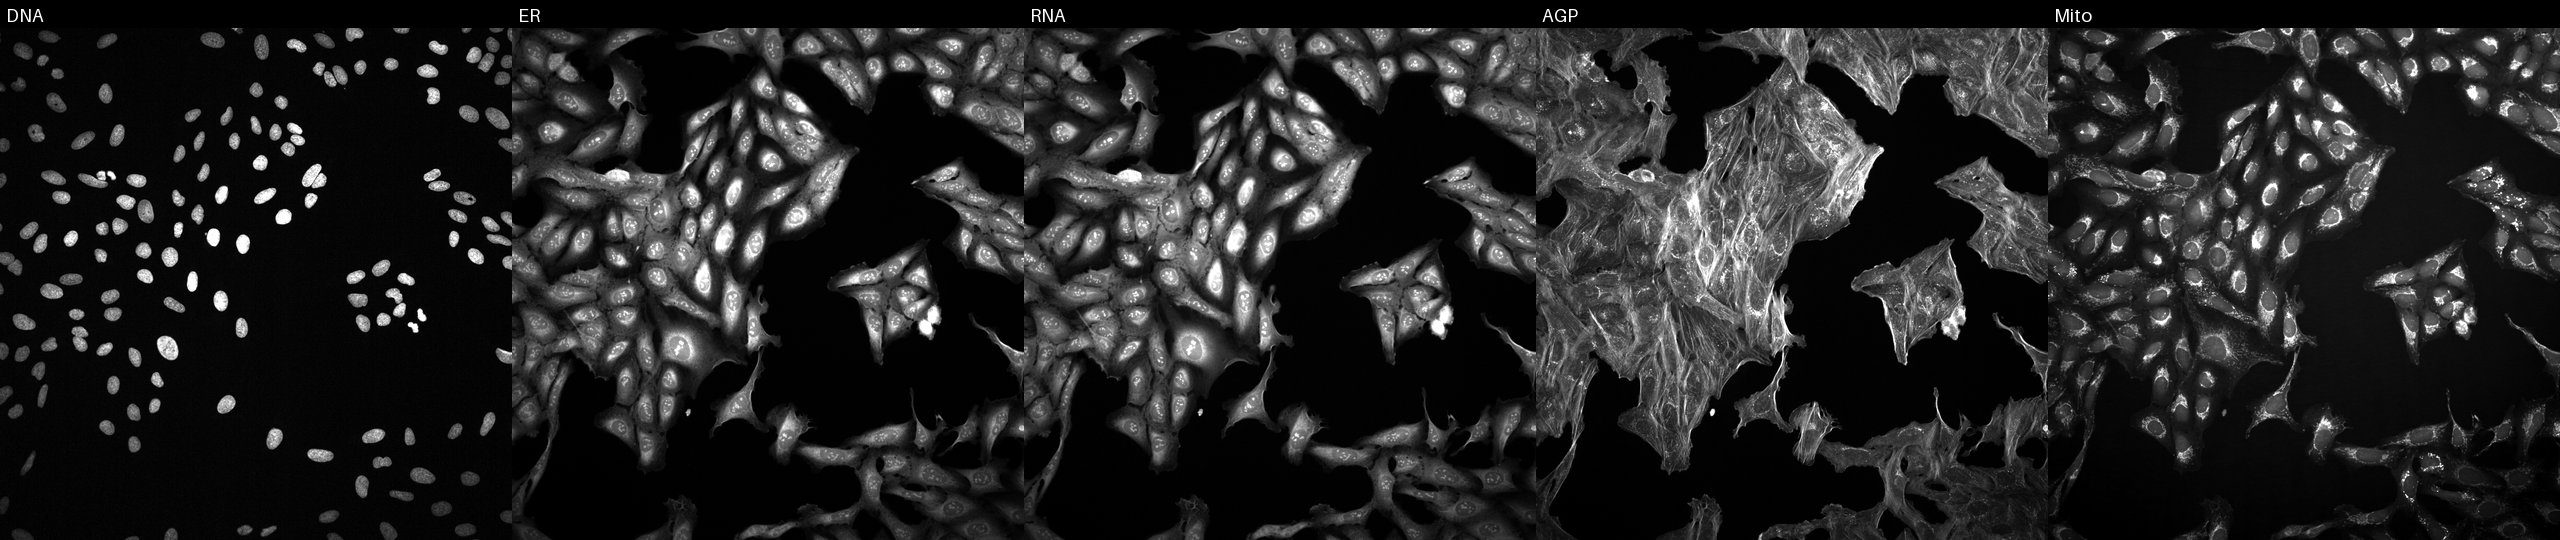
The five panels, left to right, show DNA, ER, RNA, AGP, and Mito. U2OS osteosarcoma cells perturbed with a small-molecule compound (InChIKey RIJLVEAXPNLDTC-UHFFFAOYSA-N). Cell Painting assay, JUMP-CP dataset.